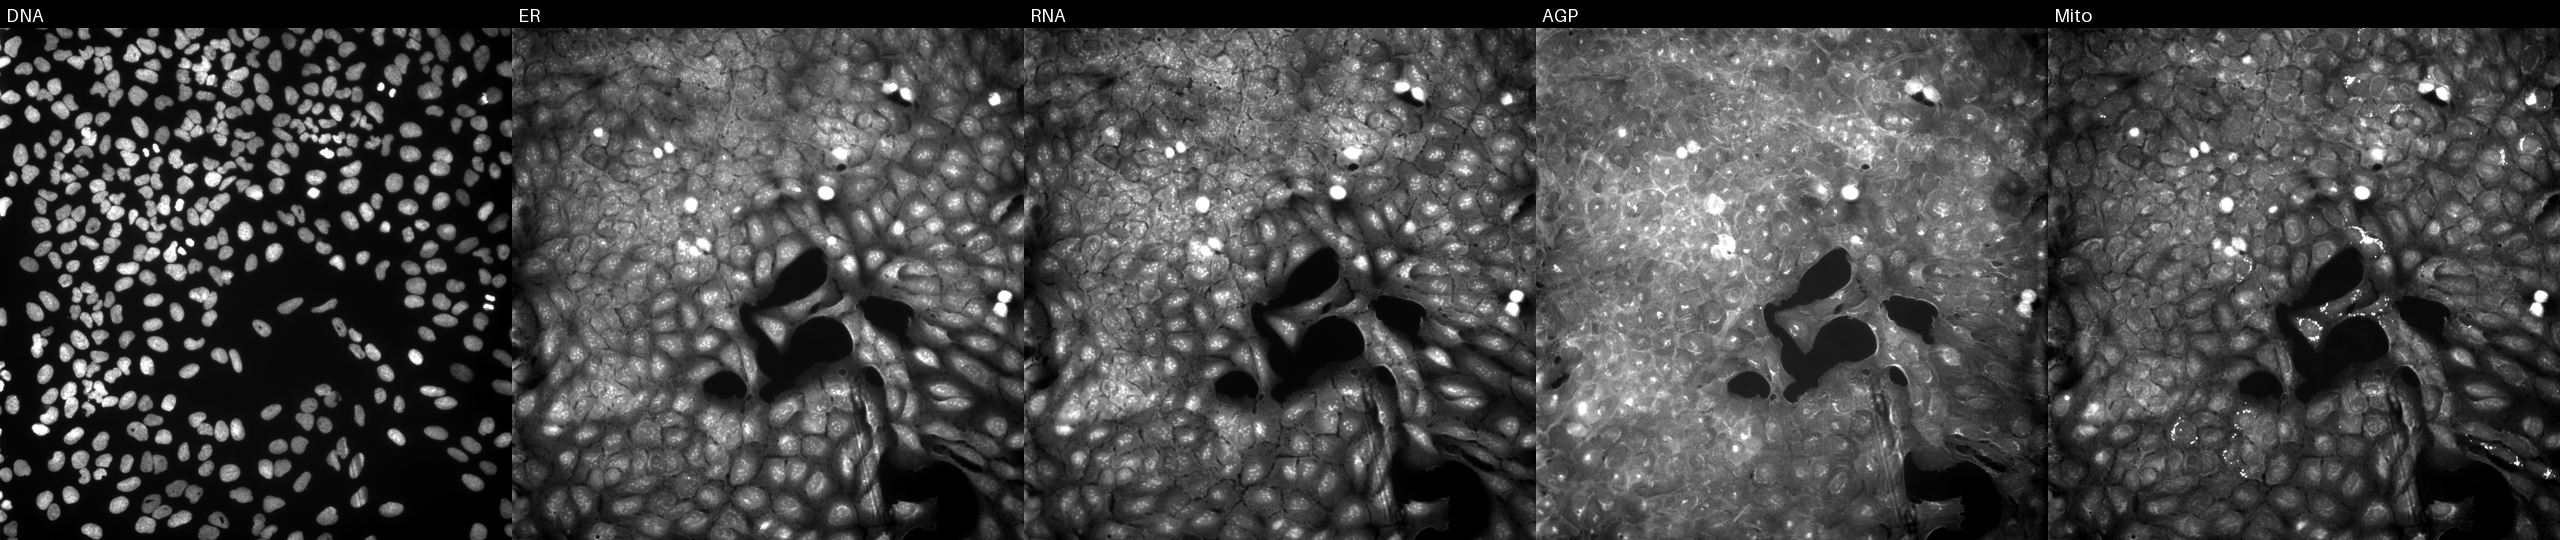
High-content fluorescence microscopy (Cell Painting). Cell line: U2OS. Perturbation: treated with a small-molecule compound (InChIKey IHPGZDZOETZKGR-UHFFFAOYSA-N) (JUMP id JCP2022_035117). The five panels, left to right, show Hoechst 33342, concanavalin A, SYTO 14, phalloidin and WGA, MitoTracker.